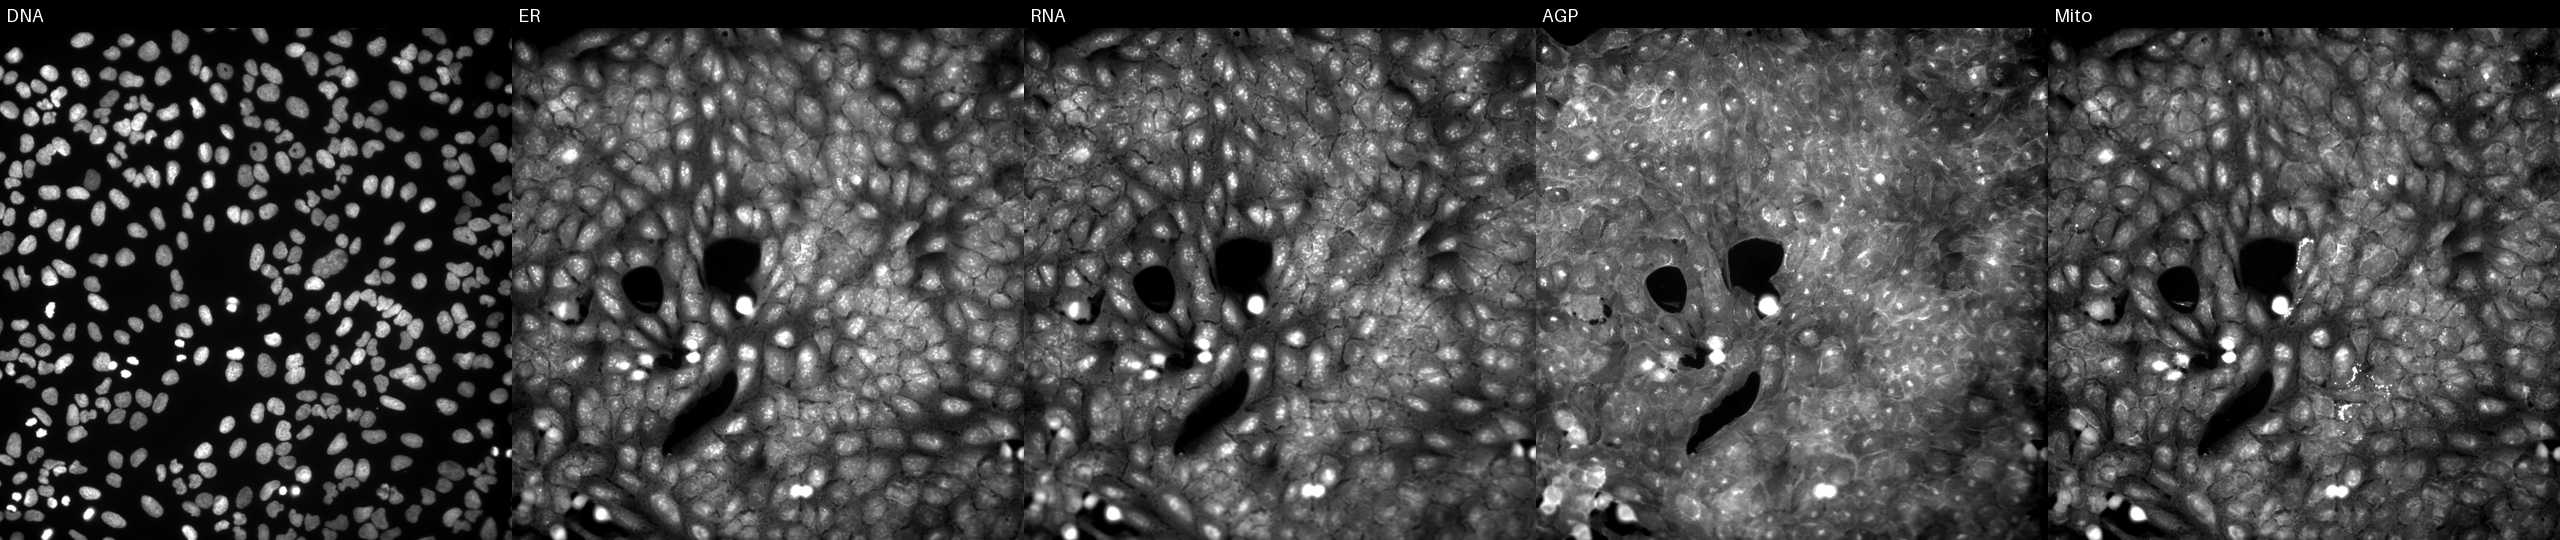
U2OS cells, Cell Painting assay, exposed to a small-molecule compound (InChIKey KOVLSHIFZRNCEZ-UHFFFAOYSA-N). Panels show, left to right, DNA (nuclei); ER (endoplasmic reticulum); RNA (nucleoli and cytoplasmic RNA); AGP (actin cytoskeleton, Golgi, and plasma membrane); Mito (mitochondria). Each panel is percentile-stretched 16-bit fluorescence.